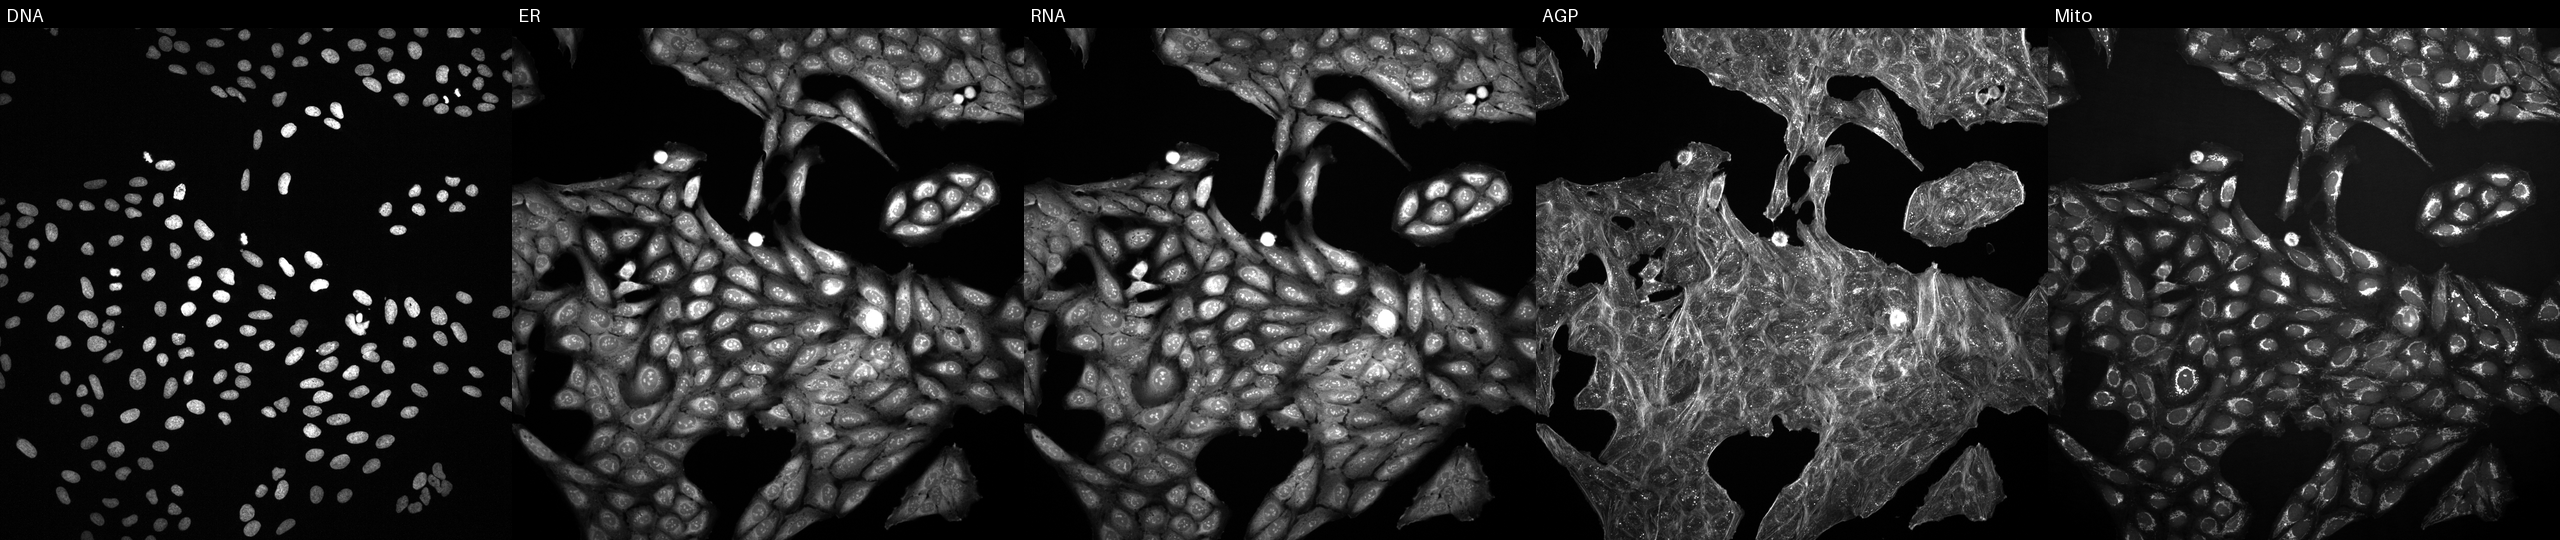
High-content fluorescence microscopy (Cell Painting). Cell line: U2OS. Perturbation: exposed to a small-molecule compound (InChIKey YULUCECVQOCQFQ-UHFFFAOYSA-N) (JUMP id JCP2022_110929). From left to right: Hoechst 33342, concanavalin A, SYTO 14, phalloidin and WGA, MitoTracker. Source 2, plate 1053597936, well I14.